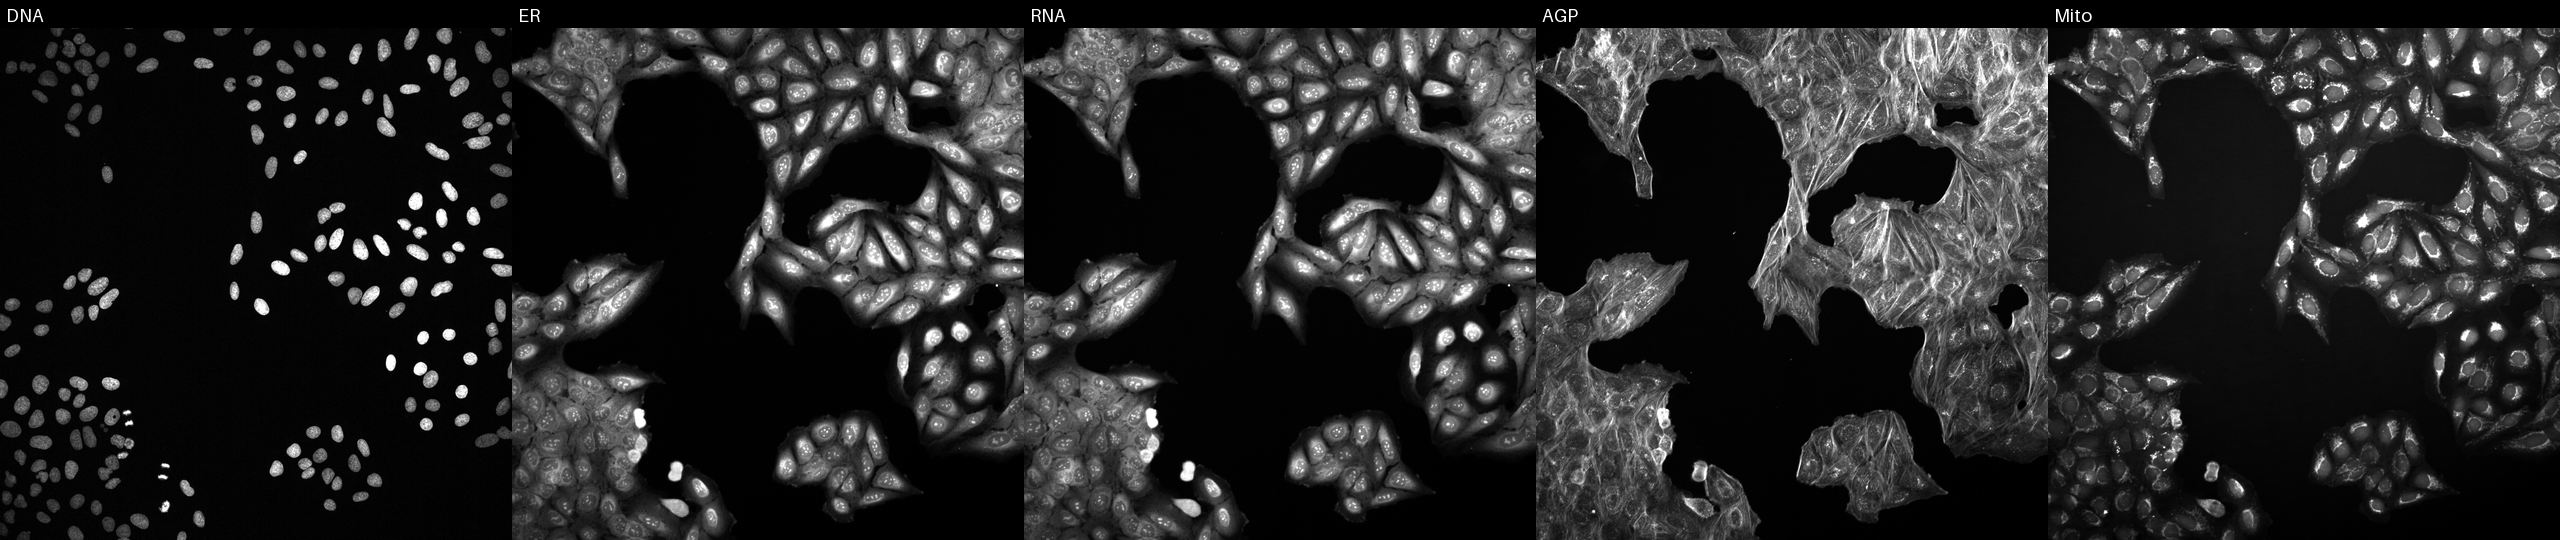
JUMP Cell Painting — TARGET2 plate. U2OS cells treated with a small-molecule compound (InChIKey NOIIUHRQUVNIDD-UHFFFAOYSA-N) (JUMP id JCP2022_060311). From left to right: DNA, ER, RNA, AGP, and Mito.